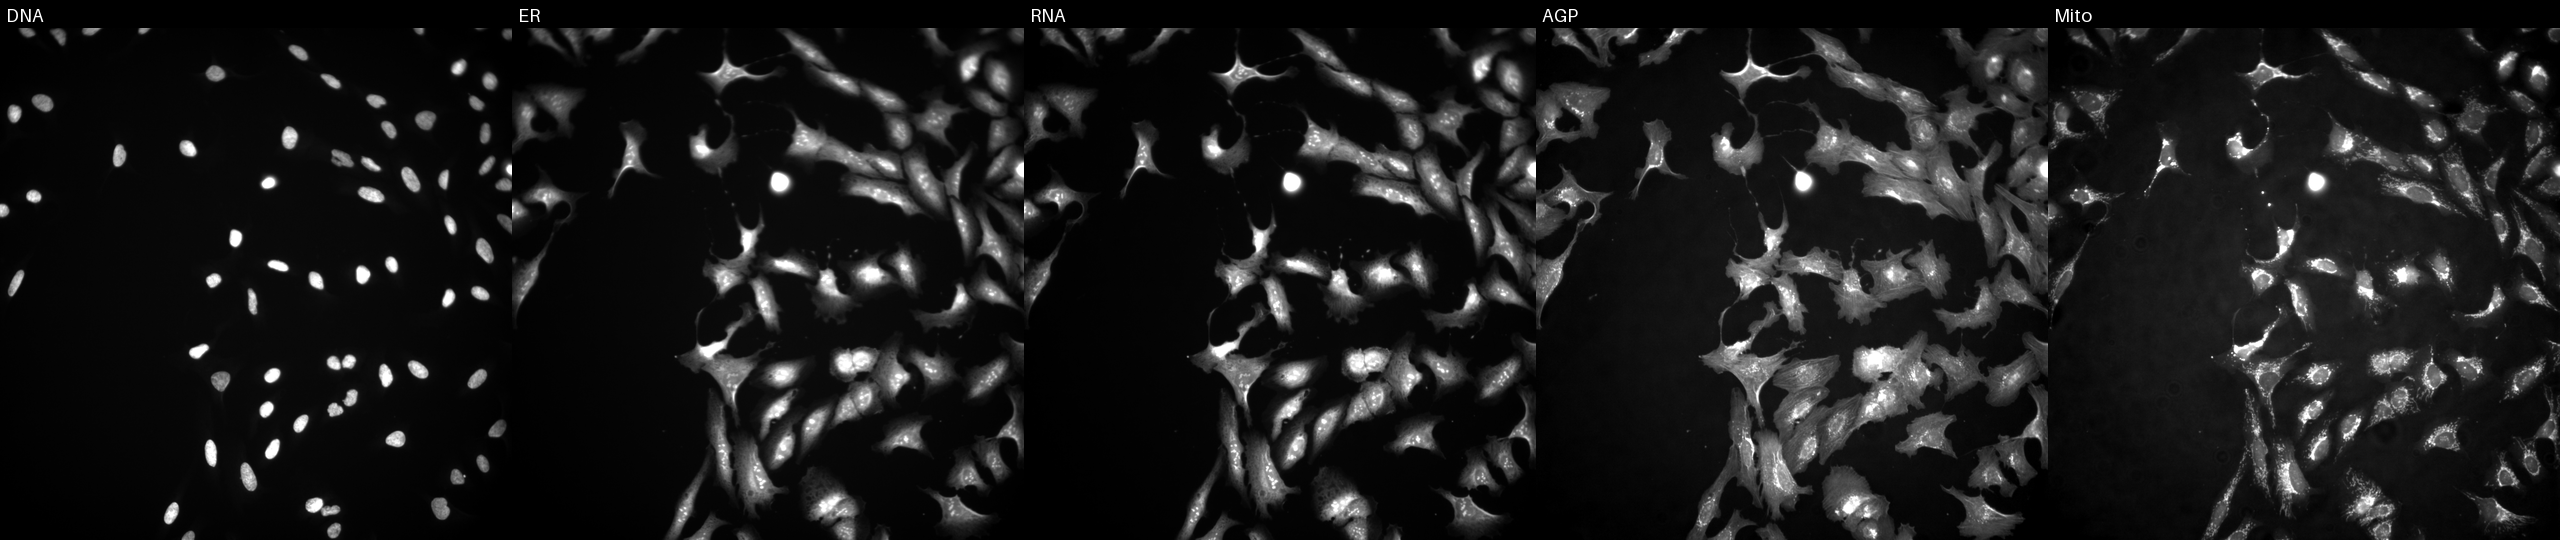
U2OS cells, Cell Painting assay, transduced with an ORF construct for ZFP28 (JUMP id JCP2022_908945). Channels (left→right): DNA, ER, RNA, AGP, and Mito. Each panel is percentile-stretched 16-bit fluorescence.